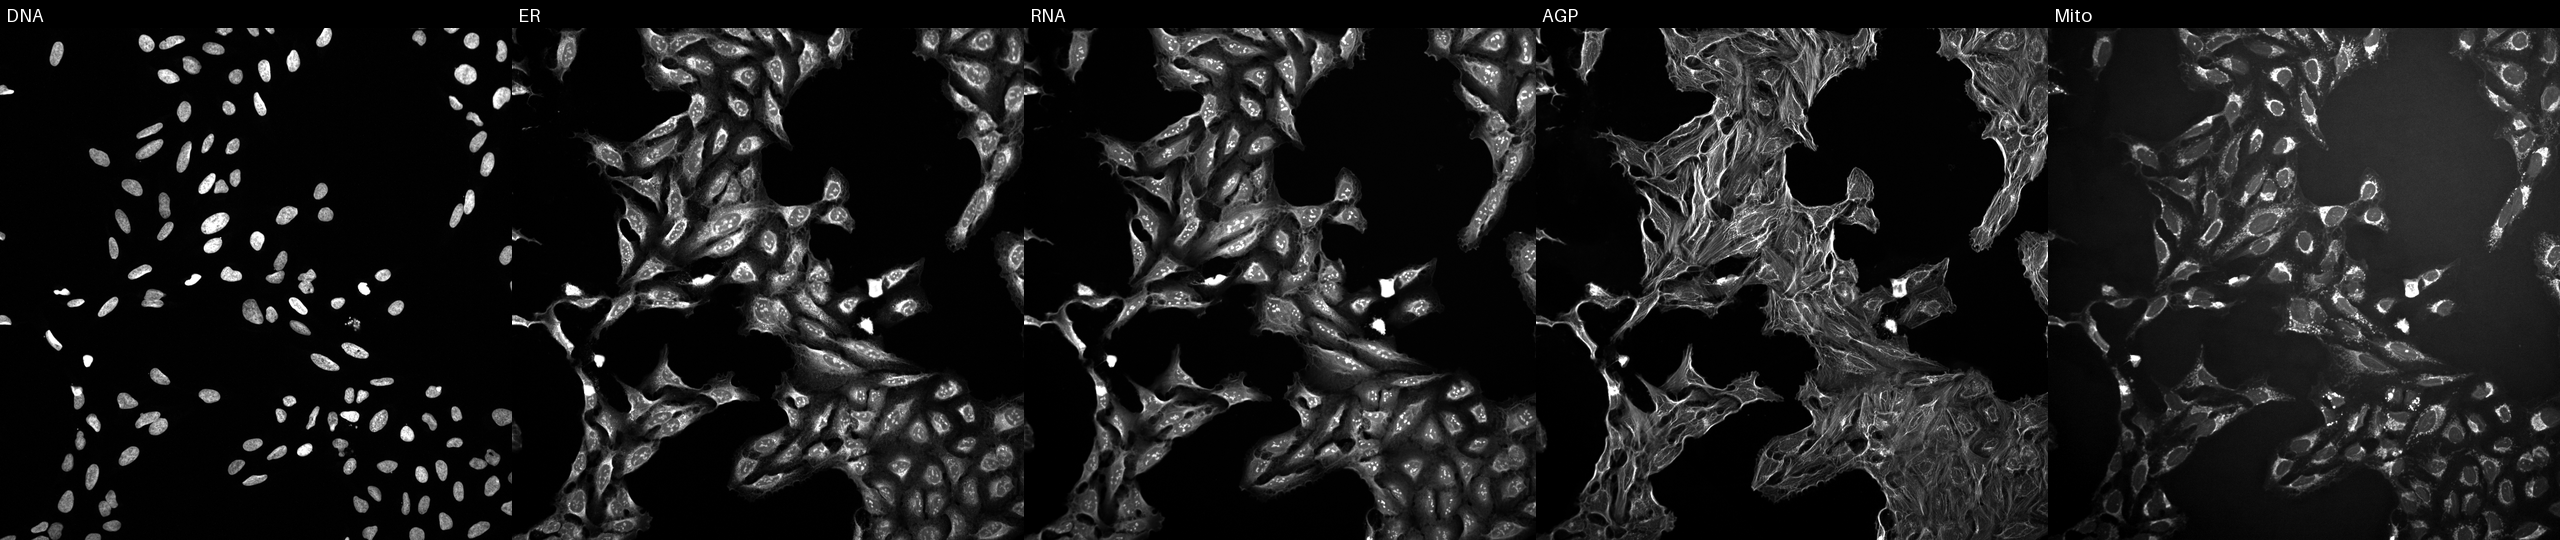
This image strip shows the five Cell Painting channels for a single field of U2OS cells perturbed with a small-molecule compound (InChIKey NMKJFZCBCIUYHI-UHFFFAOYSA-N) [SMILES: O=C(NCc1ccc2c(c1)OCO2)c1c(Cl)cccc1Cl] (JUMP id JCP2022_059966). From left to right: DNA, ER, RNA, AGP, and Mito.